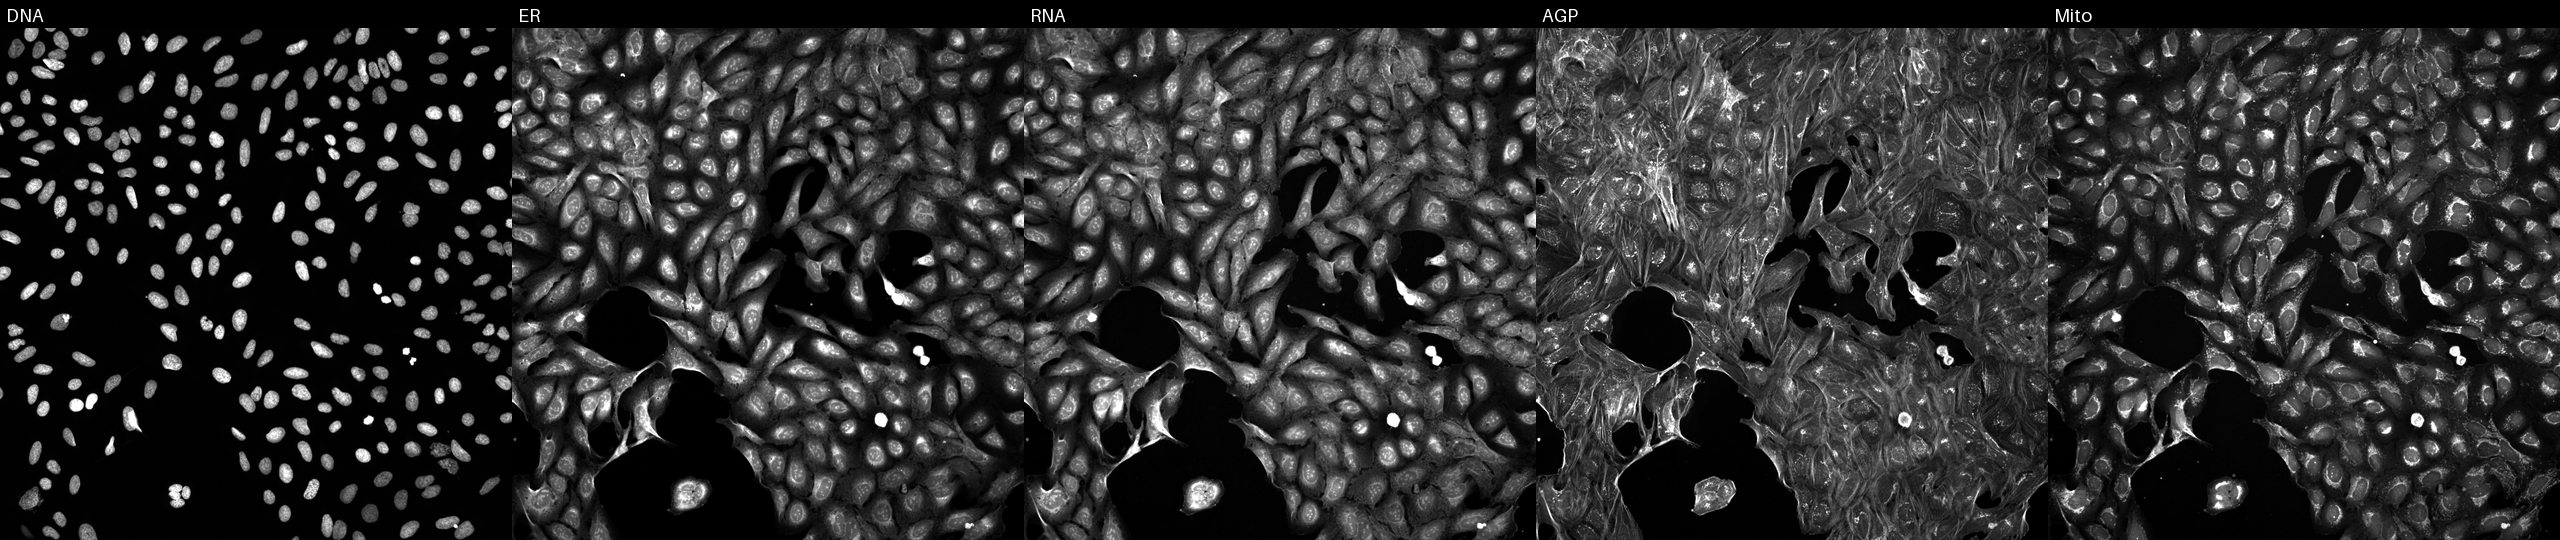
JUMP Cell Painting — TARGET2 plate. U2OS cells exposed to a small-molecule compound (JUMP id JCP2022_069672). Panels show, left to right, Hoechst 33342, concanavalin A, SYTO 14, phalloidin and WGA, MitoTracker.